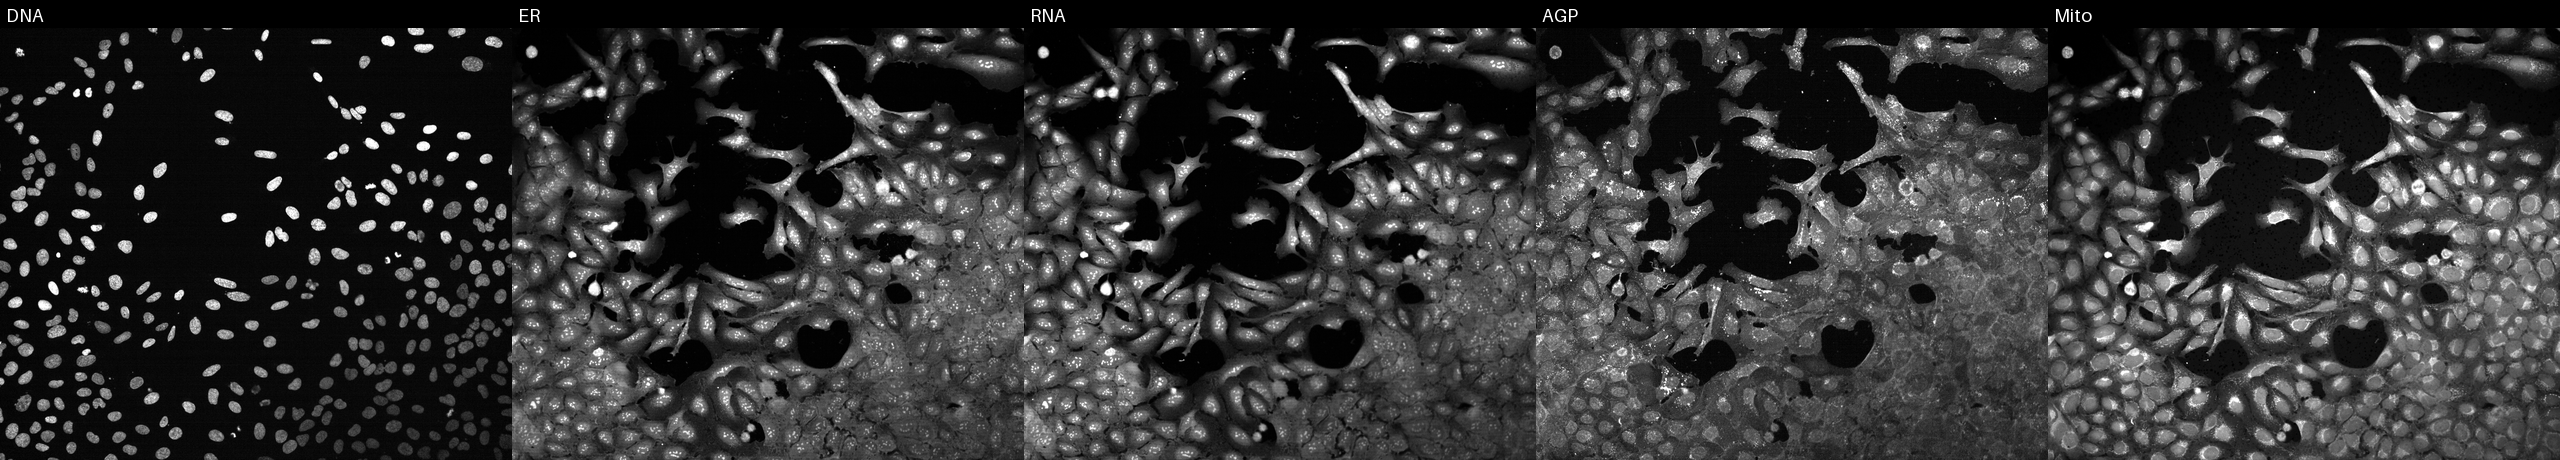
This image strip shows the five Cell Painting channels for a single field of U2OS cells following CRISPR knockout of LAMB3. Panels show, left to right, DNA, ER, RNA, AGP, and Mito. Source 13, plate CP-CC9-R1-02, well O09.